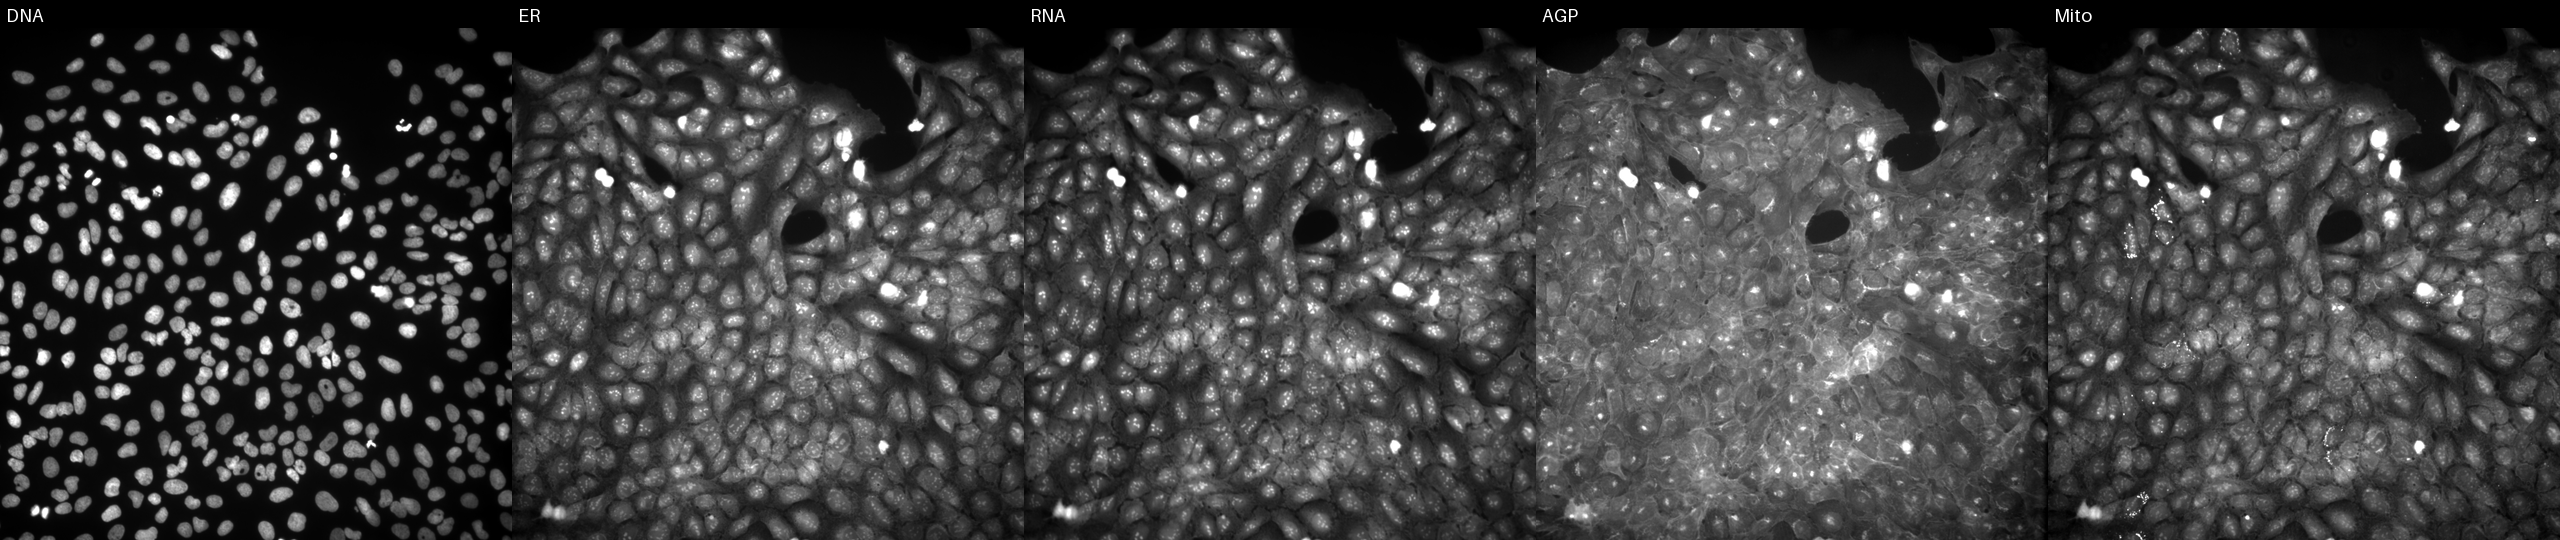
U2OS cells, Cell Painting assay, treated with TC-S-7004 (positive-control compound) (JUMP id JCP2022_012818). From left to right: DNA, ER, RNA, AGP, and Mito. Each panel is percentile-stretched 16-bit fluorescence.